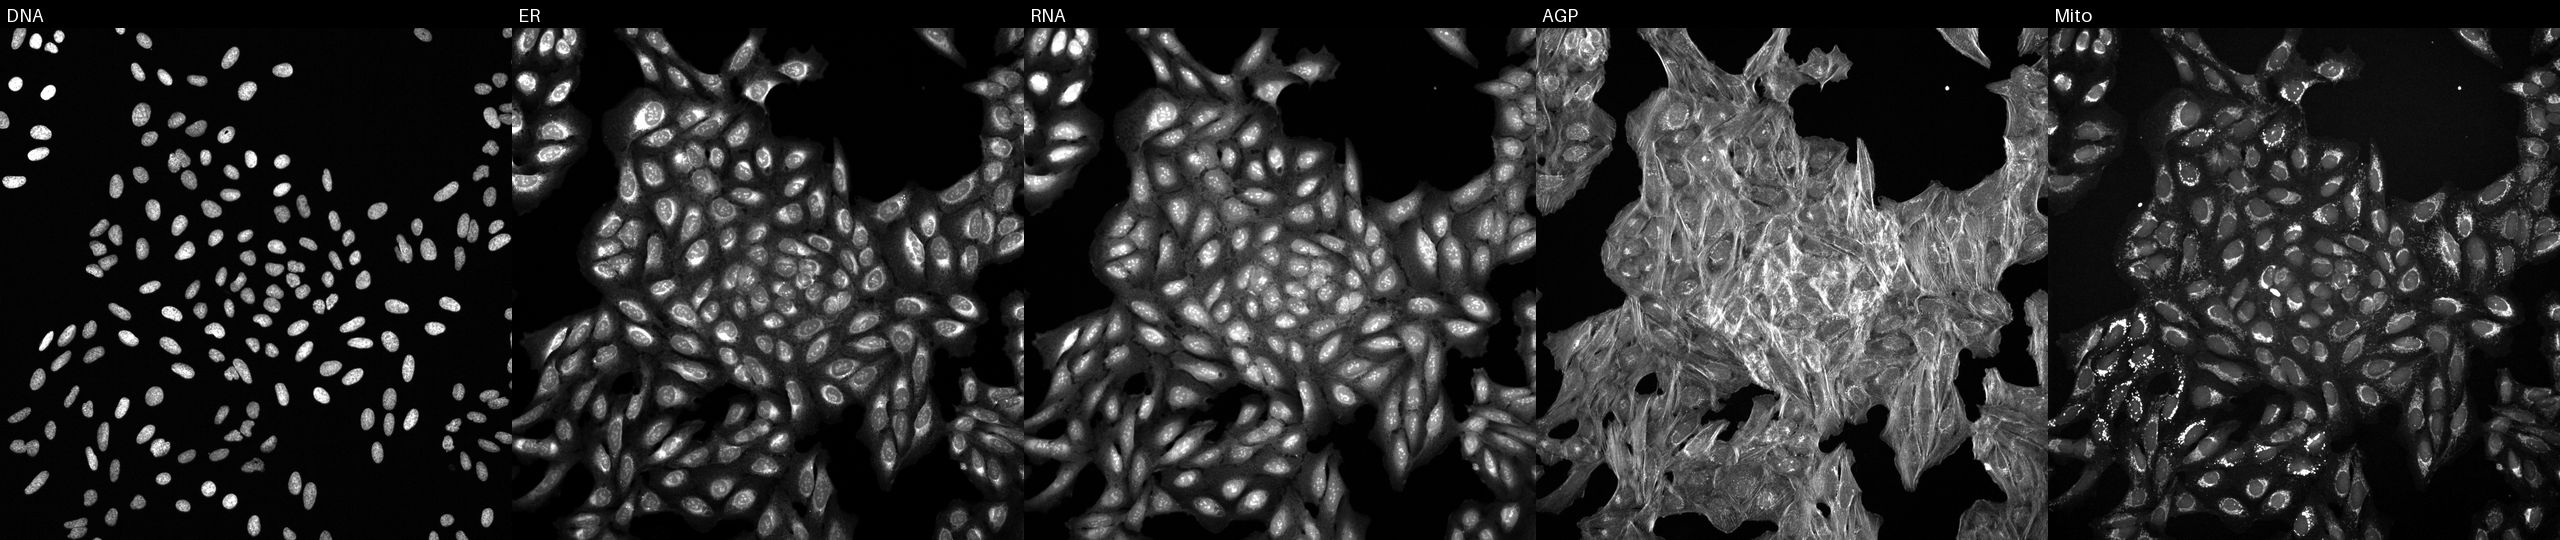
High-content fluorescence microscopy (Cell Painting). Cell line: U2OS. Perturbation: exposed to a small-molecule compound (InChIKey FWLZBKHKRUQLAX-UHFFFAOYSA-N) [SMILES: C=CCn1c(-c2ccc(Cl)cc2)cnc1SCc1cc(=O)n2ccc(C)cc2n1]. Panels show, left to right, DNA, ER, RNA, AGP, and Mito.